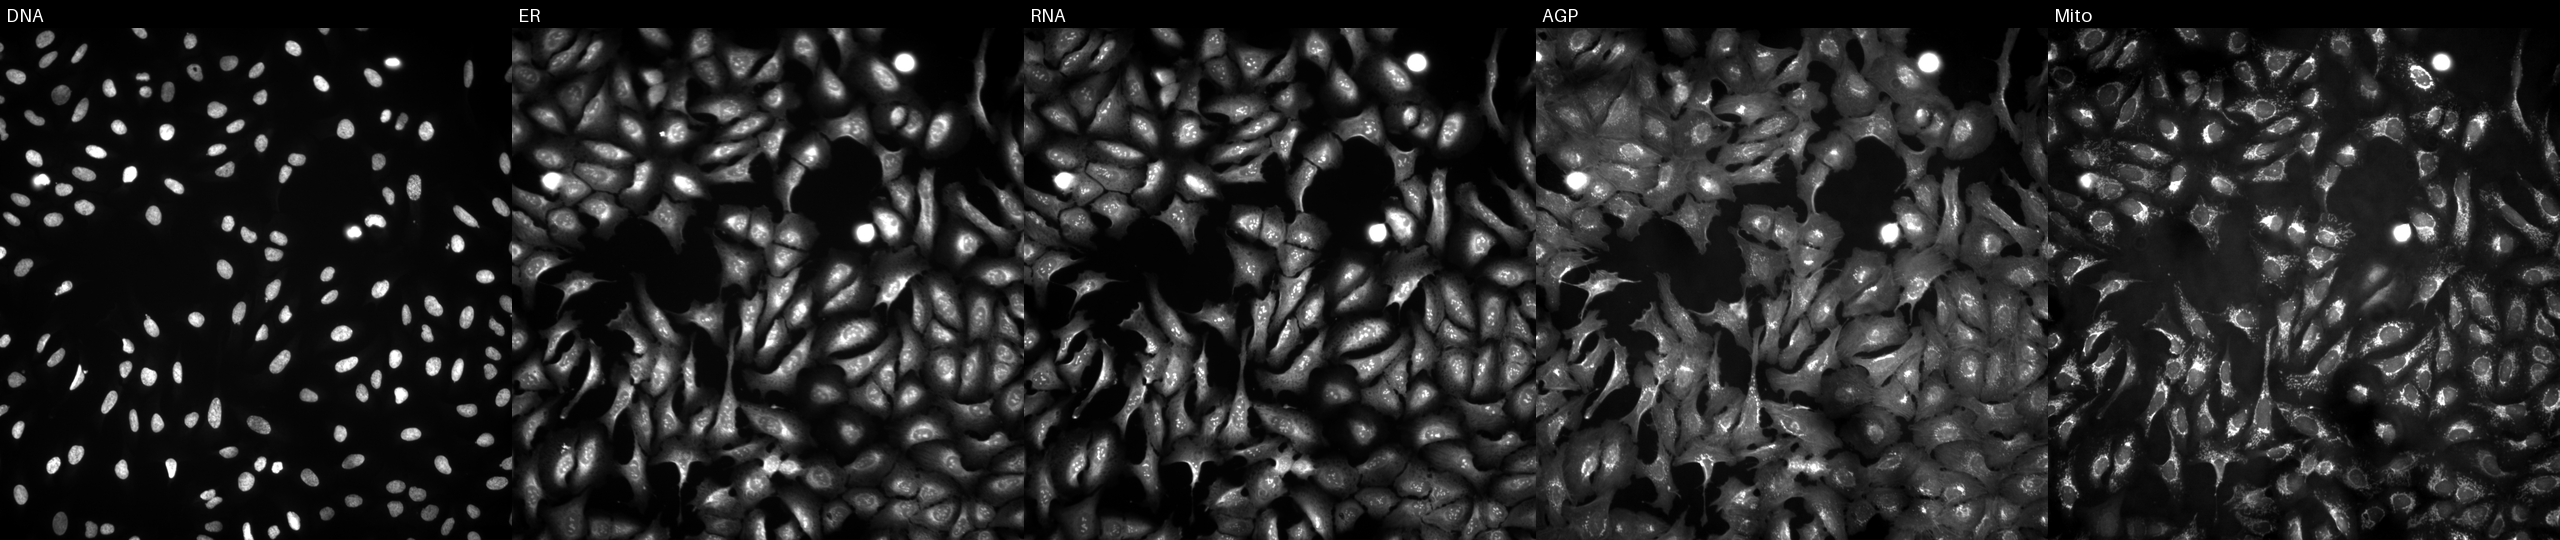
U2OS cells, Cell Painting assay, with KXD1 overexpressed (ORF) (JUMP id JCP2022_908320). Panels show, left to right, DNA, ER, RNA, AGP, and Mito. Each panel is percentile-stretched 16-bit fluorescence. Source 4, plate BR00121543, well B08.